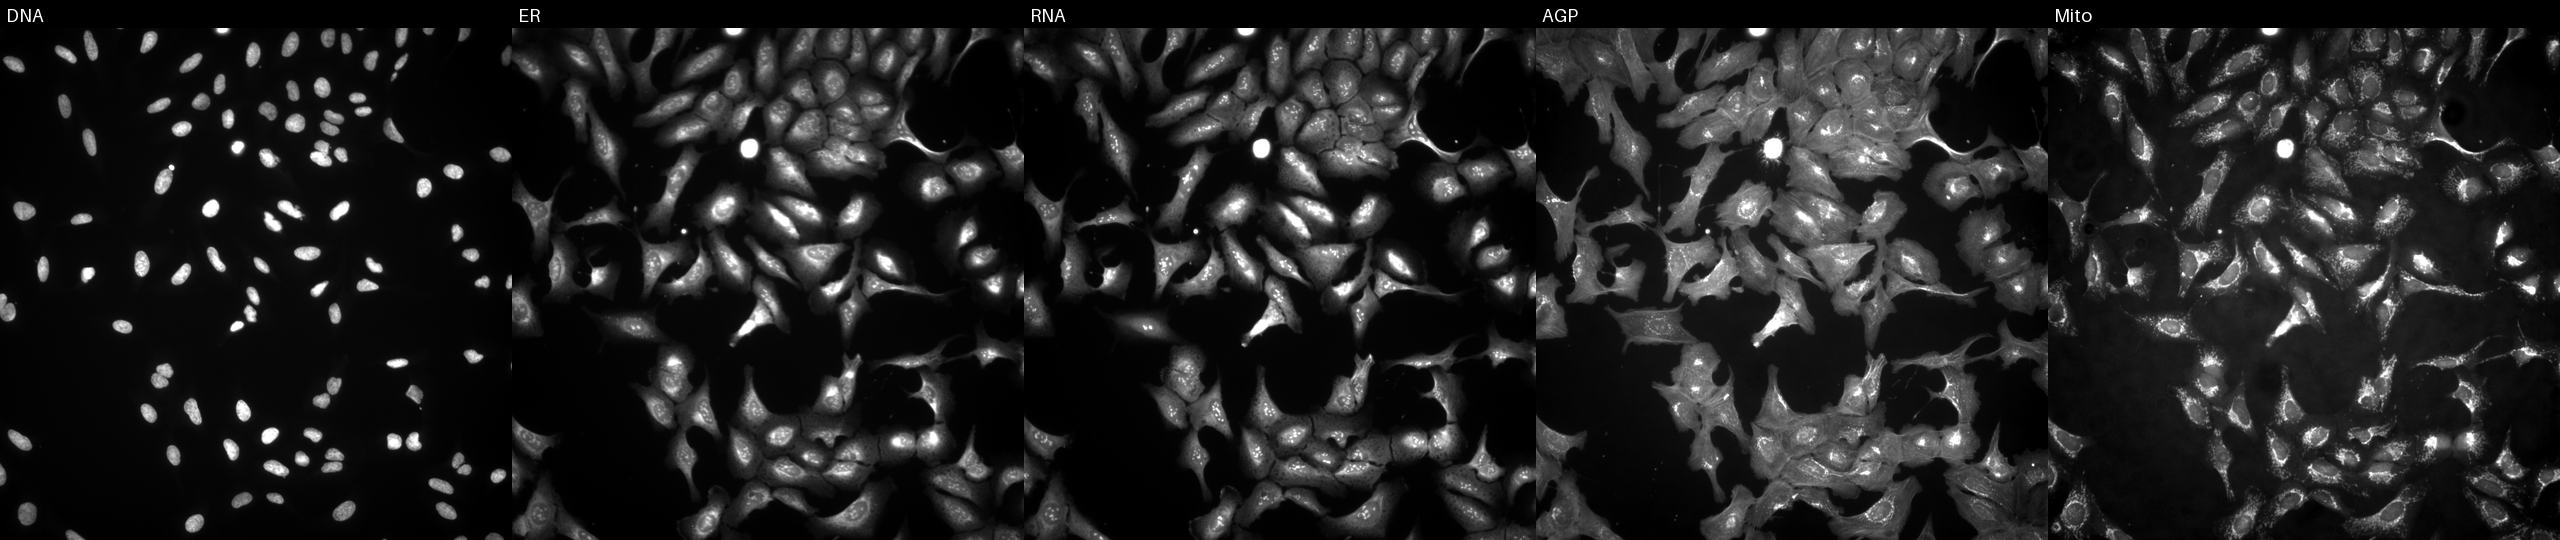
Five-channel Cell Painting image of U2OS cells with ALKBH3 overexpressed (ORF). Channels (left→right): DNA (nuclei); ER (endoplasmic reticulum); RNA (nucleoli and cytoplasmic RNA); AGP (actin cytoskeleton, Golgi, and plasma membrane); Mito (mitochondria).